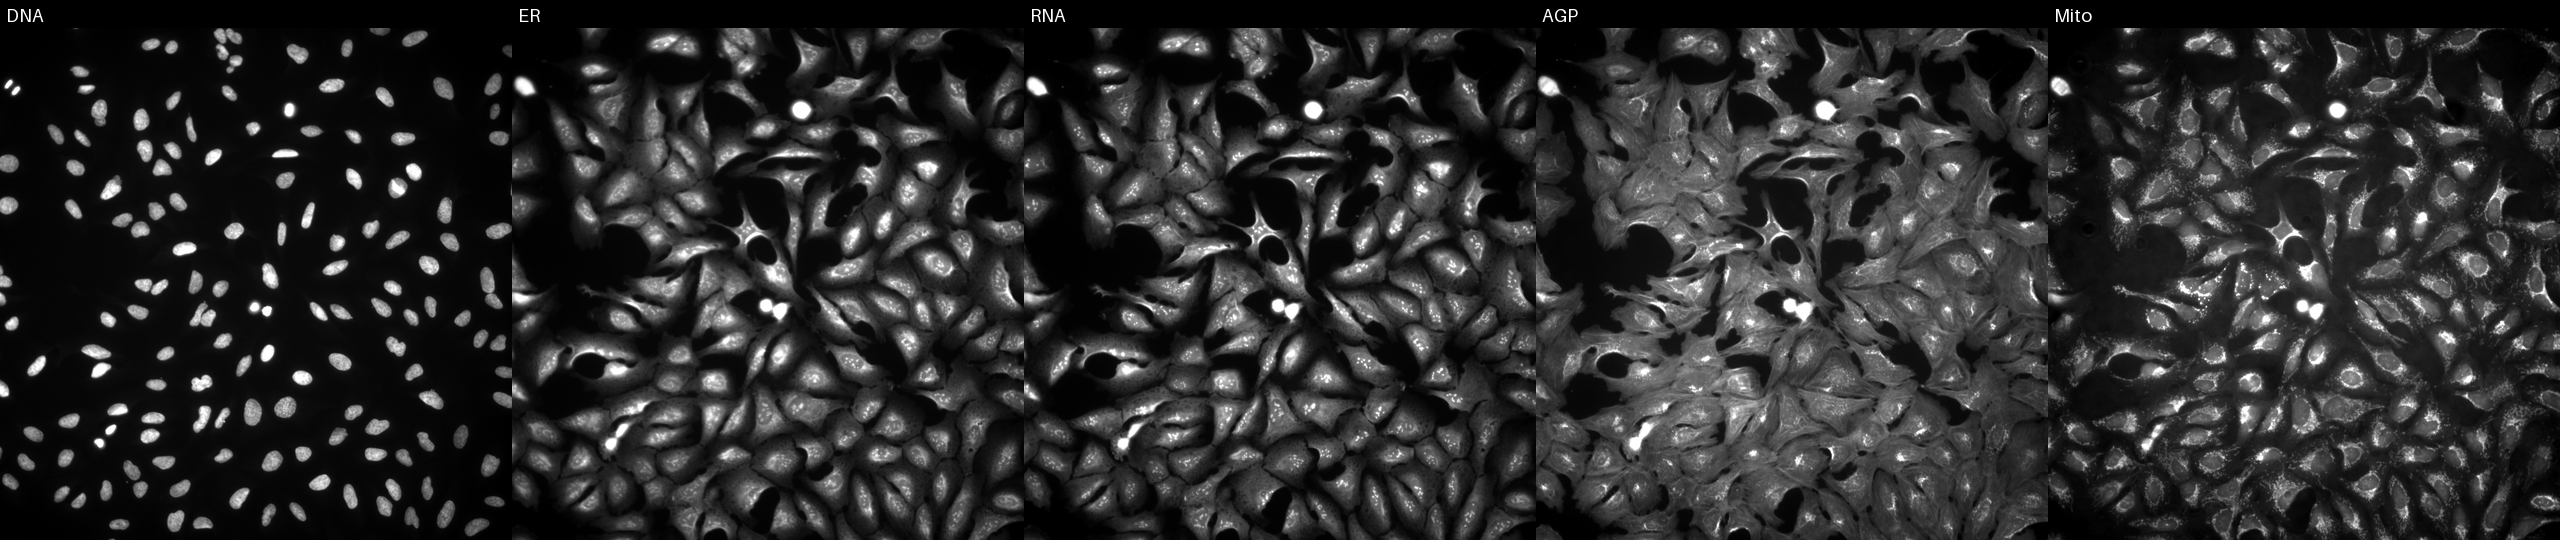
Five-channel Cell Painting image of U2OS cells transduced with an ORF construct for TLDC2. Panels show, left to right, DNA (nuclei); ER (endoplasmic reticulum); RNA (nucleoli and cytoplasmic RNA); AGP (actin cytoskeleton, Golgi, and plasma membrane); Mito (mitochondria). Source 4, plate BR00123509, well I04.